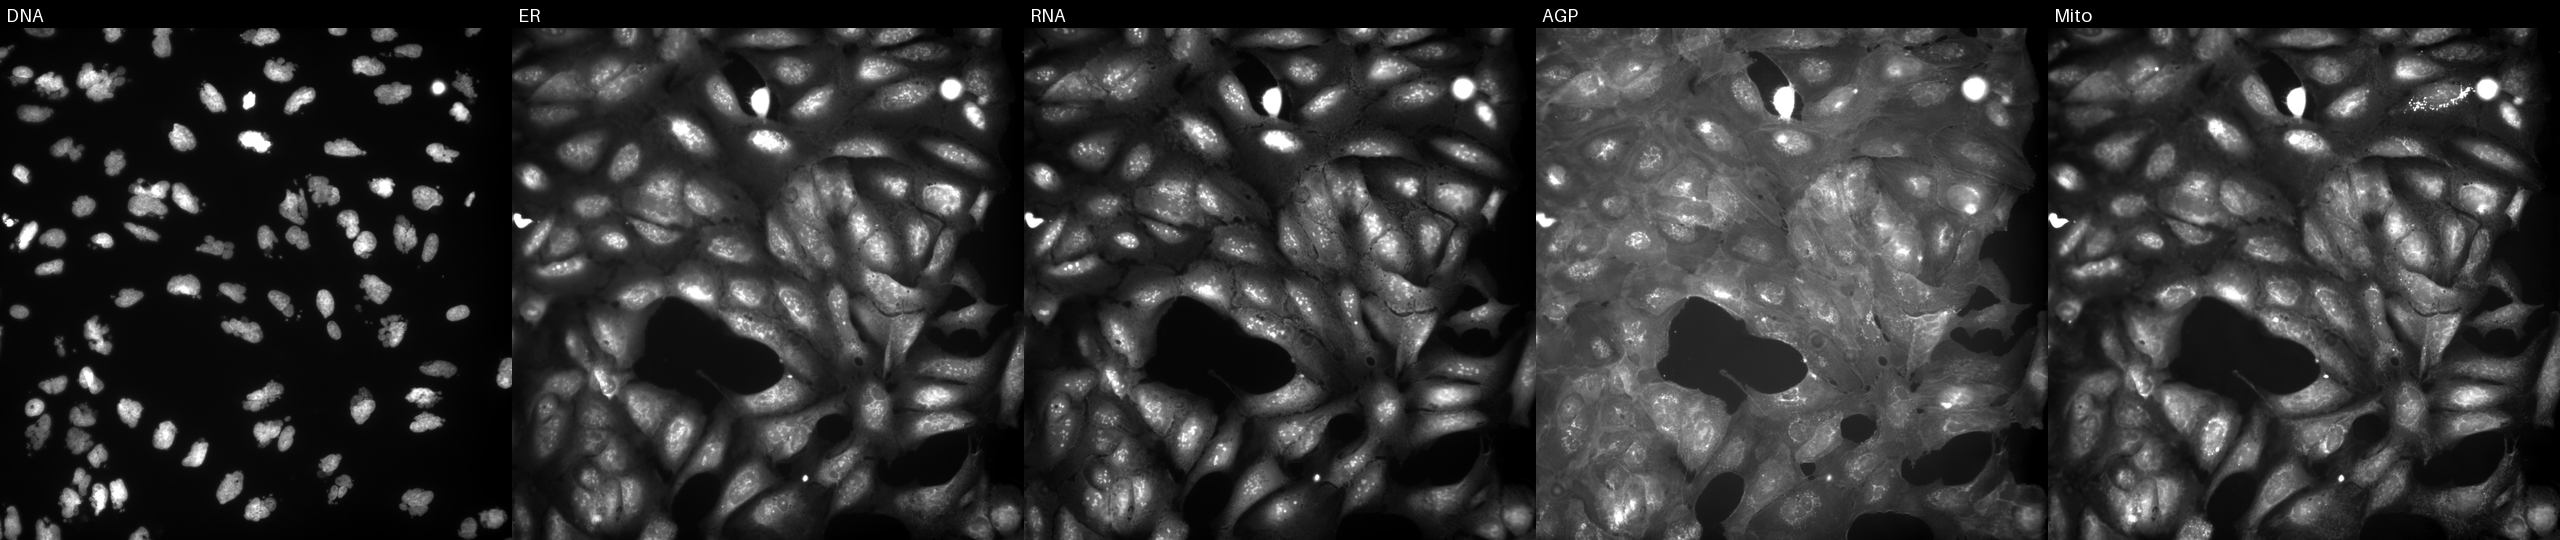
JUMP Cell Painting — COMPOUND plate. U2OS cells treated with AMG900 (positive-control compound). Channels (left→right): Hoechst 33342, concanavalin A, SYTO 14, phalloidin and WGA, MitoTracker.